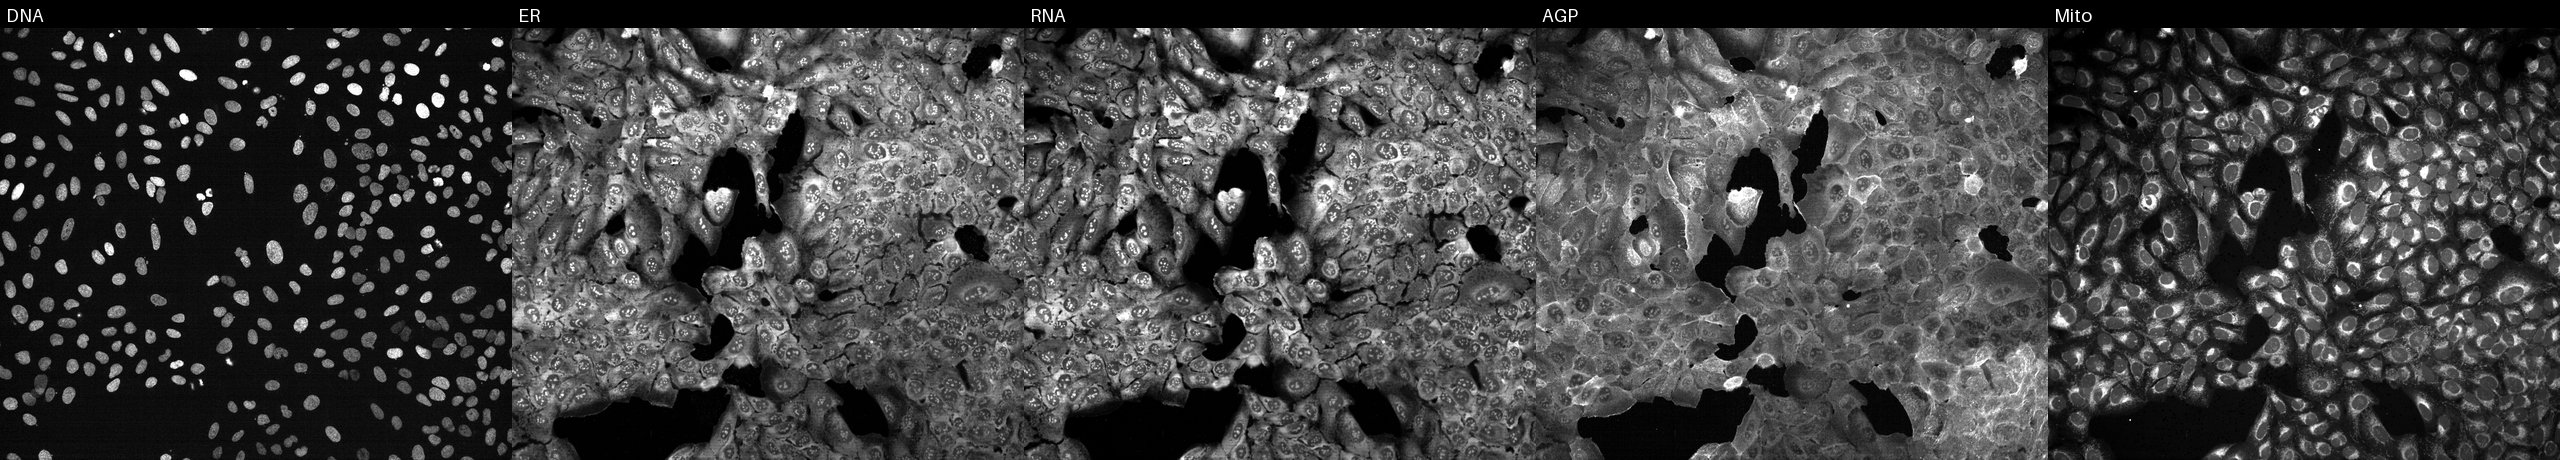
Five-channel Cell Painting image of U2OS cells with GNAS knocked out by CRISPR (JUMP id JCP2022_802767). The five panels, left to right, show DNA (nuclei); ER (endoplasmic reticulum); RNA (nucleoli and cytoplasmic RNA); AGP (actin cytoskeleton, Golgi, and plasma membrane); Mito (mitochondria). Source 13, plate CP-CC9-R2-02, well A20.